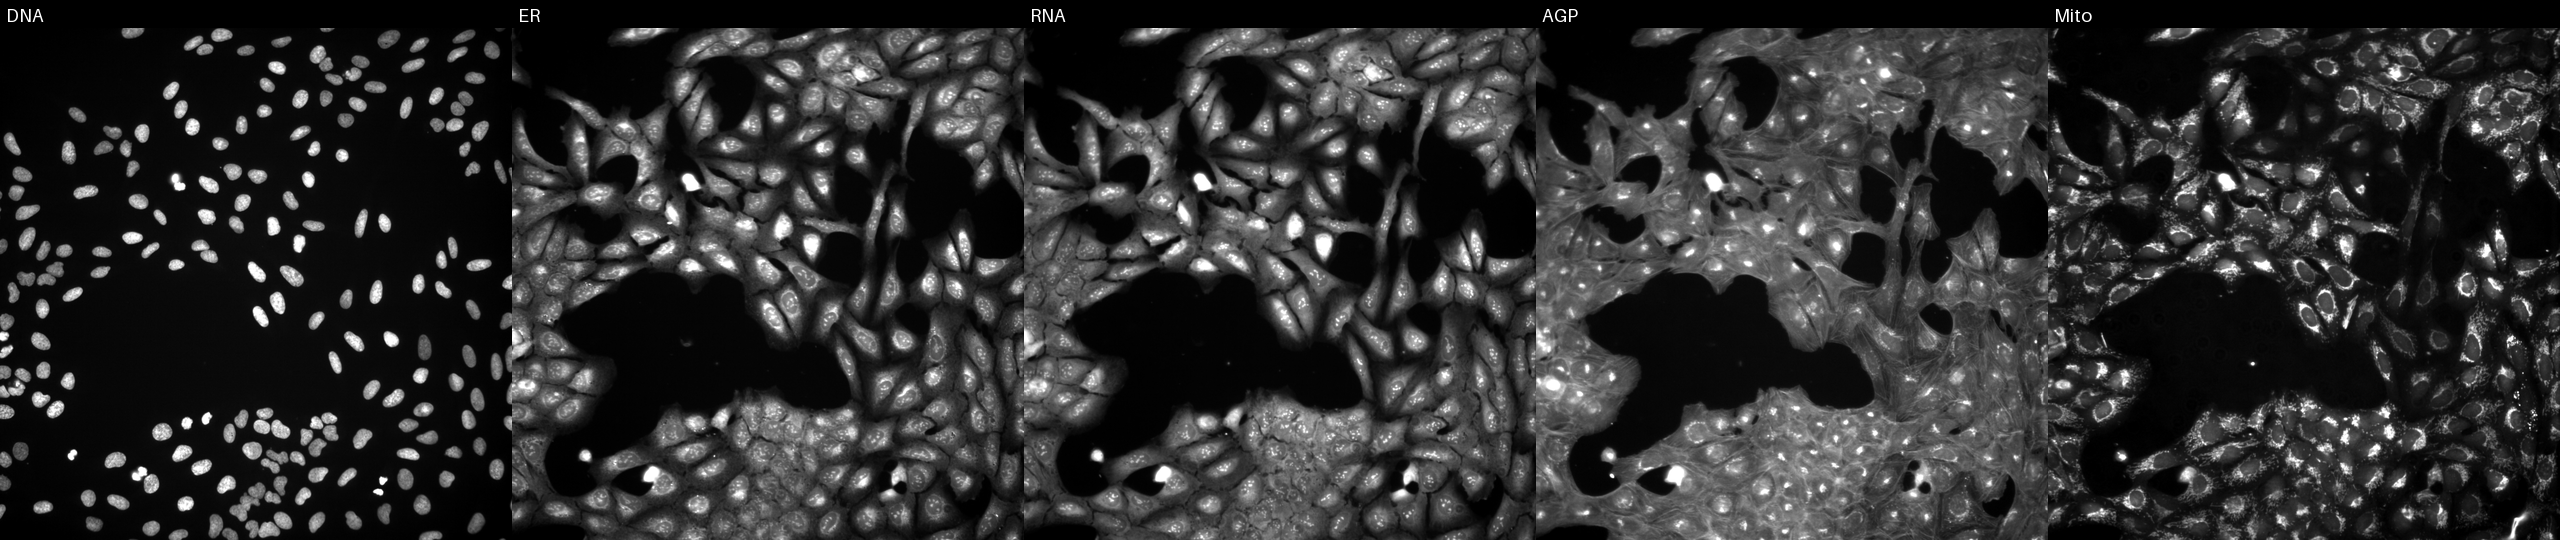
Five-channel Cell Painting image of U2OS cells treated with a small-molecule compound (InChIKey PDMUULPVBYQBBK-UHFFFAOYSA-N). Channels (left→right): DNA, ER, RNA, AGP, and Mito.